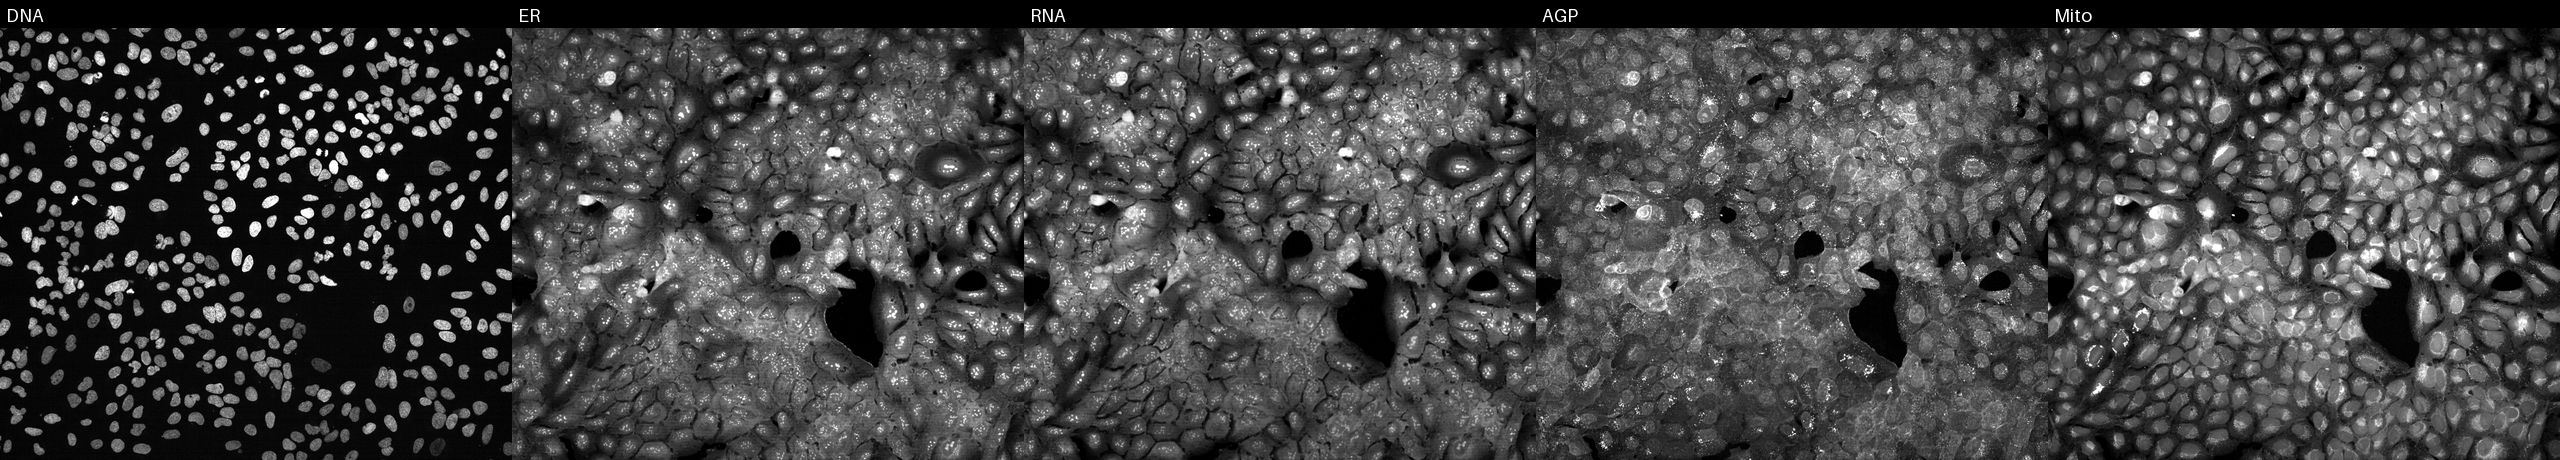
JUMP Cell Painting — CRISPR plate. U2OS cells with HLA-DMA knocked out by CRISPR. The five panels, left to right, show Hoechst 33342, concanavalin A, SYTO 14, phalloidin and WGA, MitoTracker.